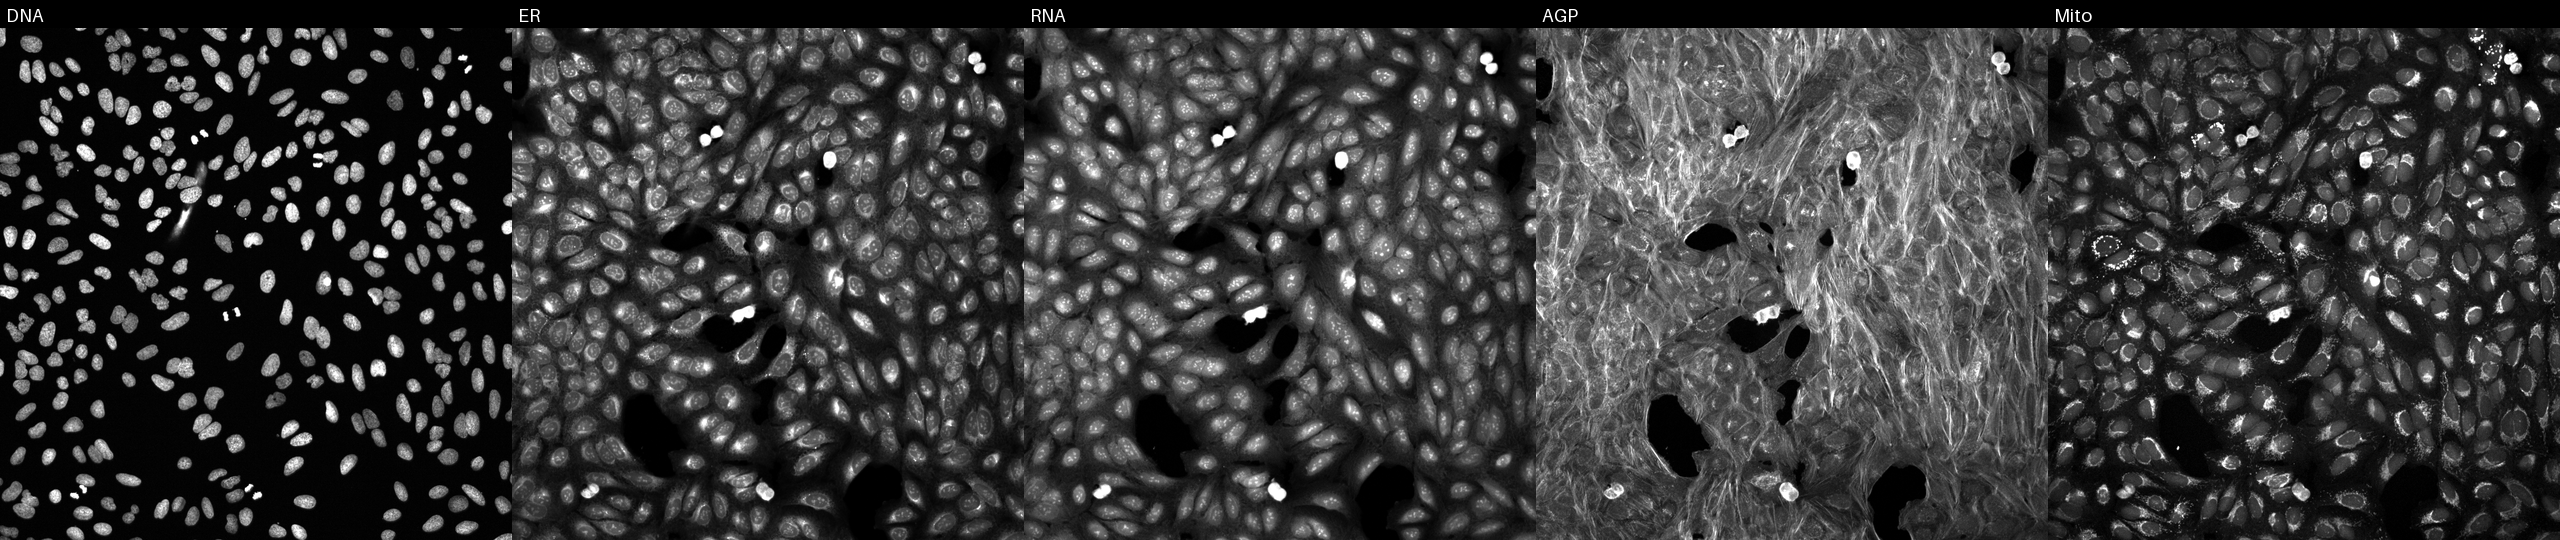
Panels show, left to right, DNA, ER, RNA, AGP, and Mito. U2OS osteosarcoma cells treated with a small-molecule compound (JUMP id JCP2022_093579). Cell Painting assay, JUMP-CP dataset. Source 6, plate 110000293083, well O16.